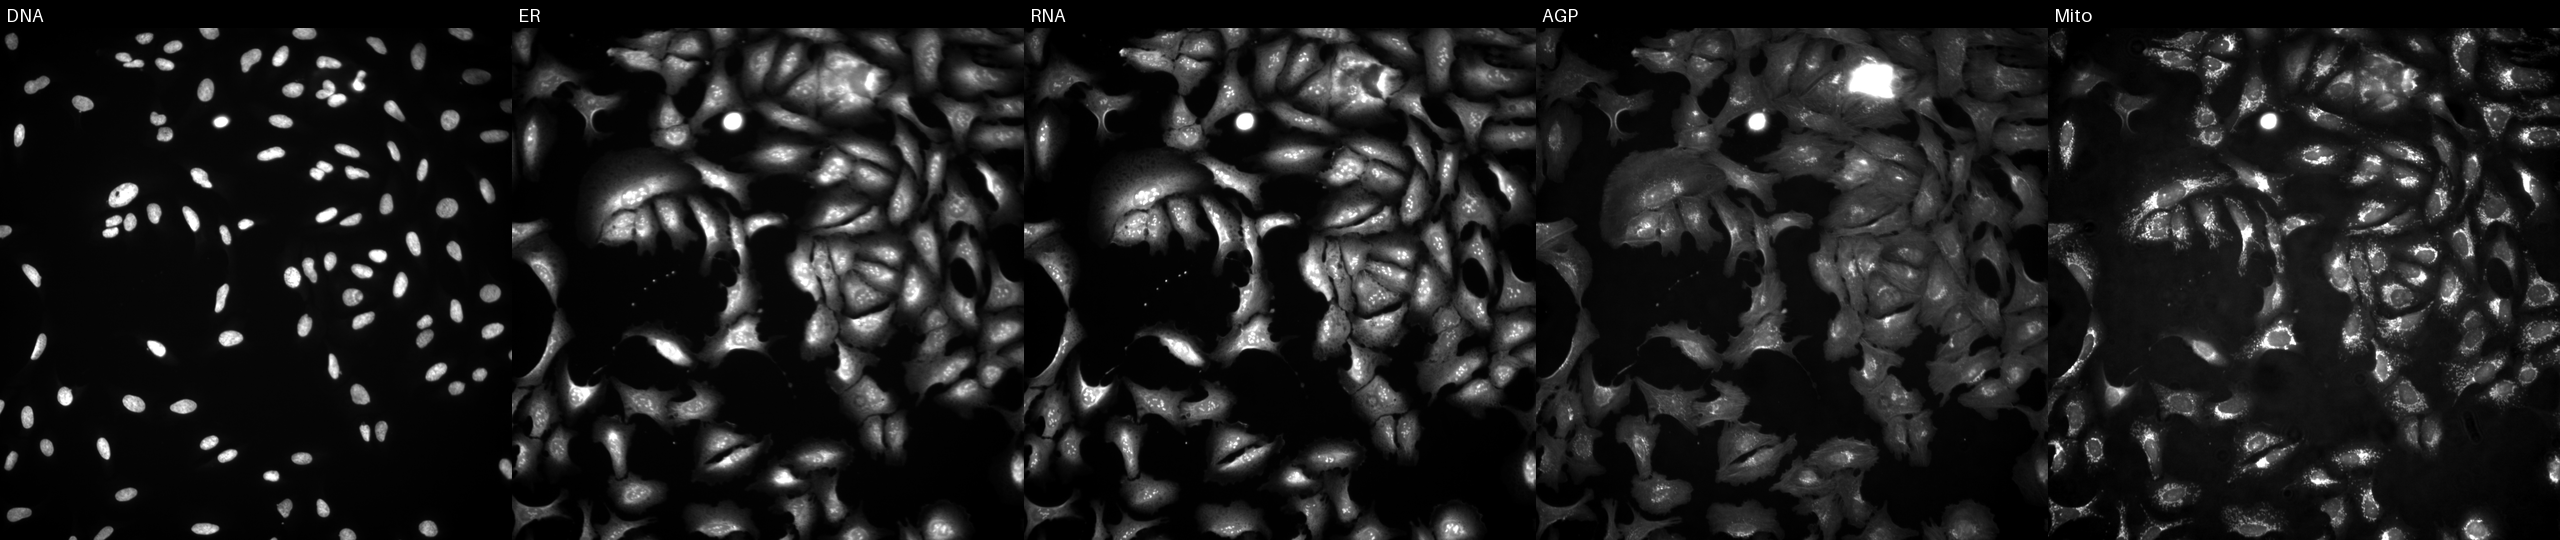
JUMP Cell Painting — ORF plate. U2OS cells with ALDH6A1 overexpressed (ORF). From left to right: Hoechst 33342, concanavalin A, SYTO 14, phalloidin and WGA, MitoTracker.